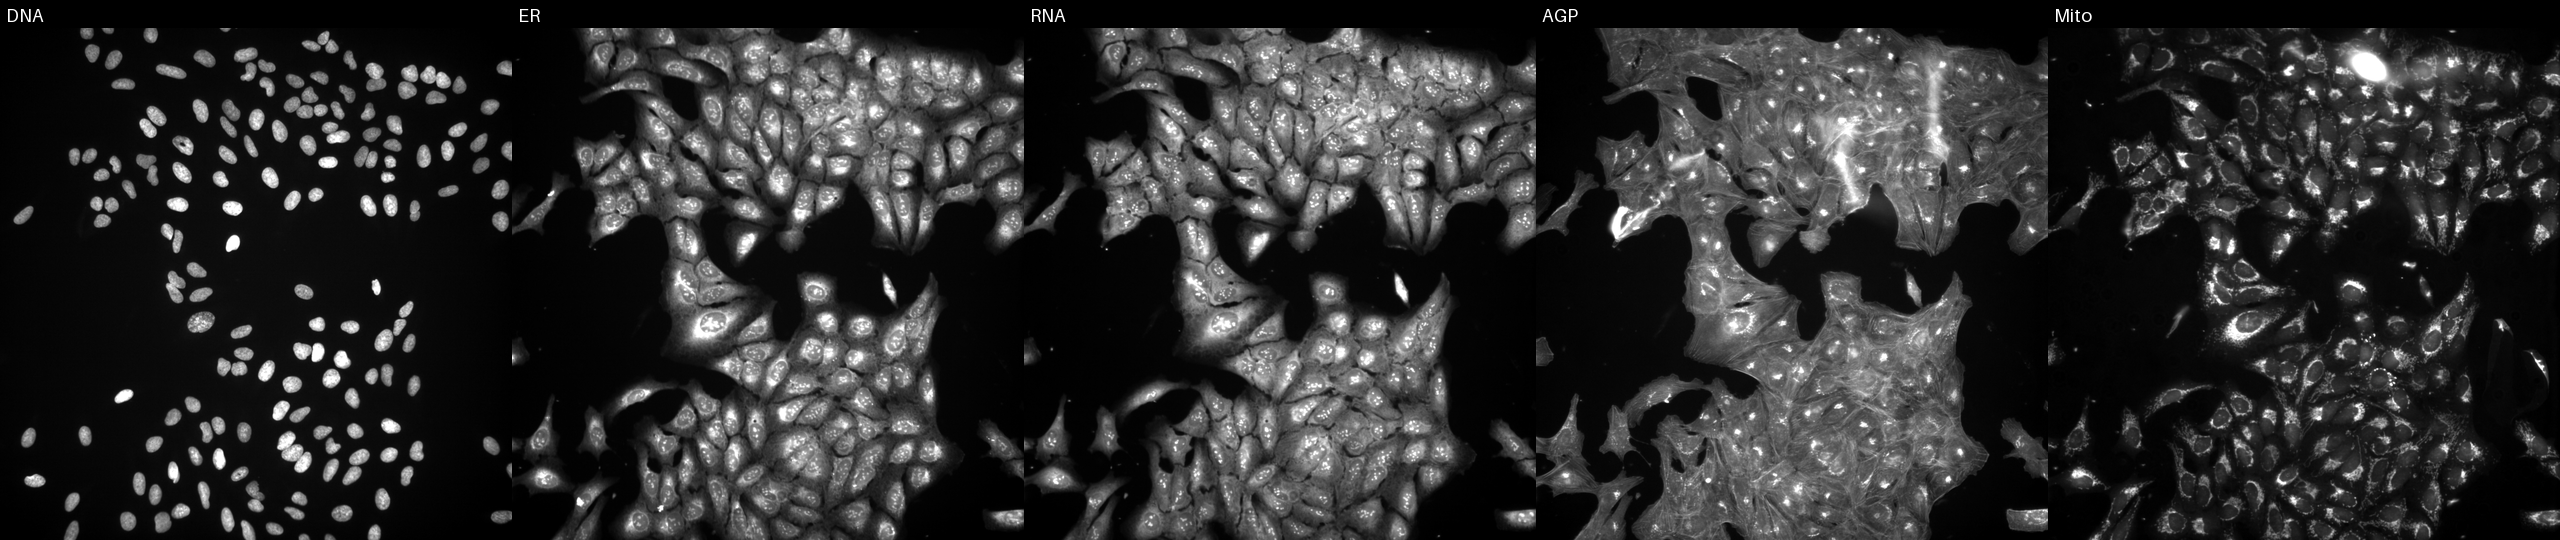
This image strip shows the five Cell Painting channels for a single field of U2OS cells perturbed with a small-molecule compound [SMILES: CC(=O)C(NC(=O)c1cccc(-c2ccccc2)n1)C(O)NC(CC(C)C)B(O)O] (JUMP id JCP2022_106219). From left to right: DNA (nuclei); ER (endoplasmic reticulum); RNA (nucleoli and cytoplasmic RNA); AGP (actin cytoskeleton, Golgi, and plasma membrane); Mito (mitochondria).